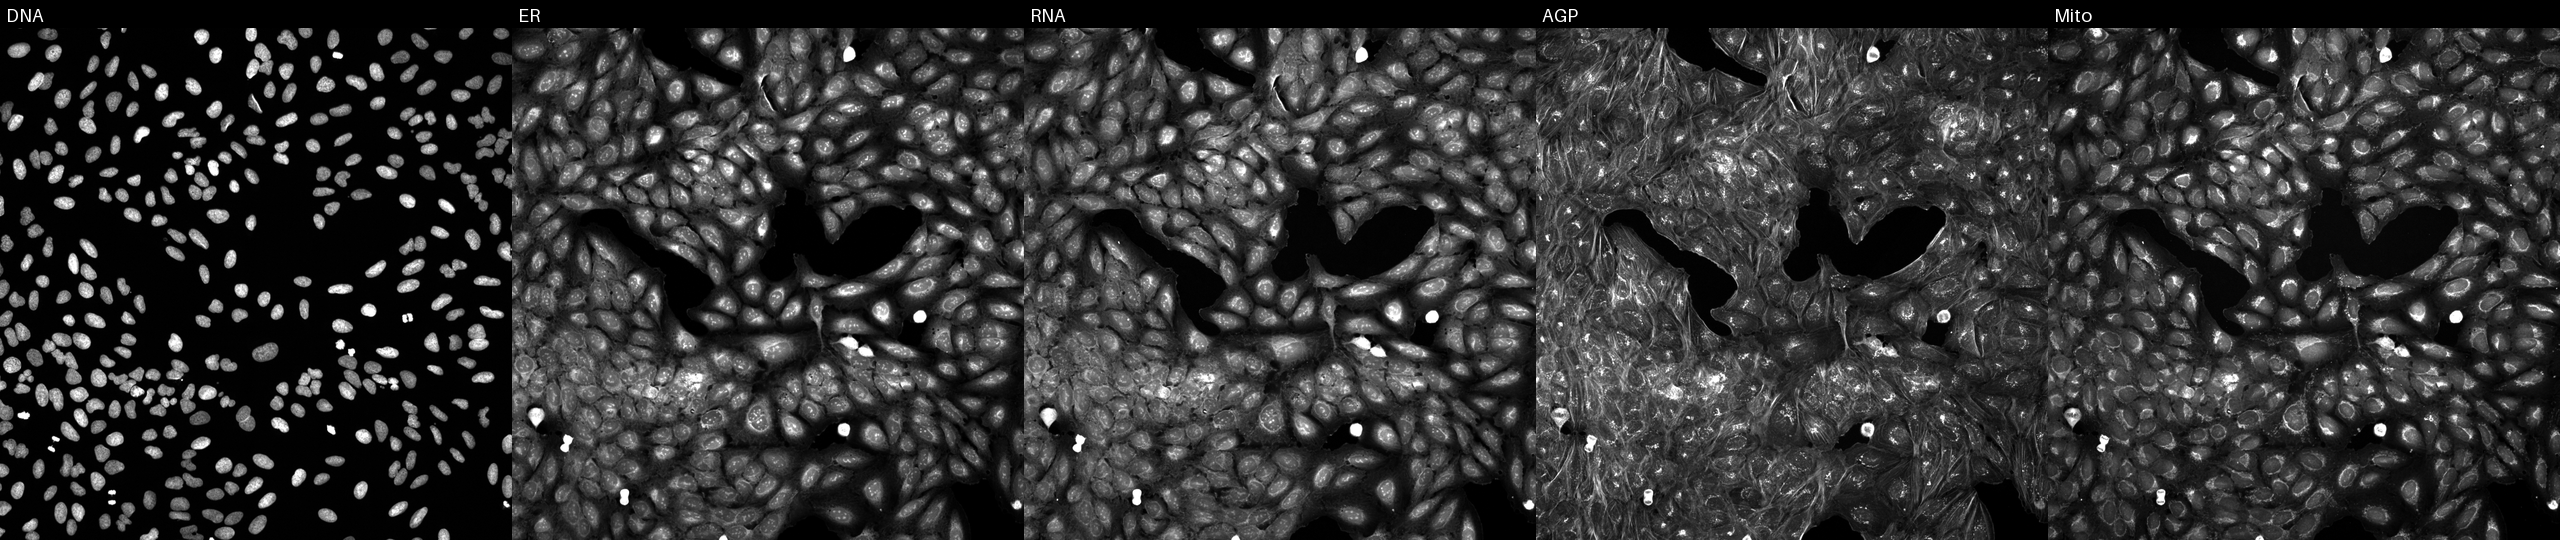
High-content fluorescence microscopy (Cell Painting). Cell line: U2OS. Perturbation: exposed to a small-molecule compound (InChIKey DVEFLXKVGJWKND-UHFFFAOYSA-N) (JUMP id JCP2022_018428). From left to right: Hoechst 33342, concanavalin A, SYTO 14, phalloidin and WGA, MitoTracker. Source 5, plate APTJUM106, well D15.